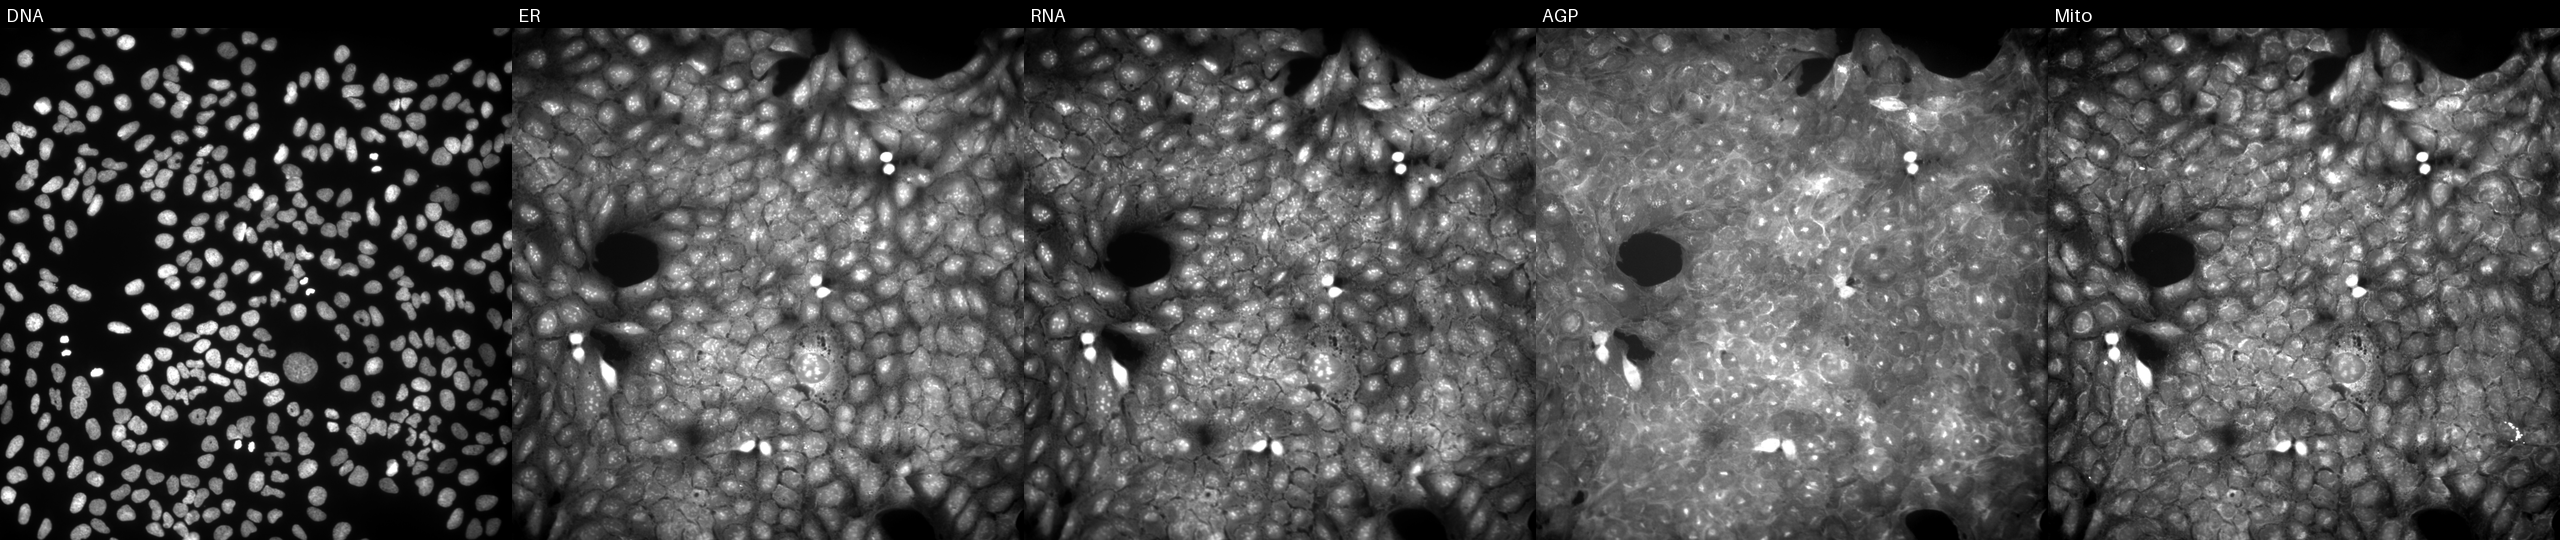
Five-channel Cell Painting image of U2OS cells exposed to DMSO alone as a negative control. From left to right: DNA (nuclei); ER (endoplasmic reticulum); RNA (nucleoli and cytoplasmic RNA); AGP (actin cytoskeleton, Golgi, and plasma membrane); Mito (mitochondria).